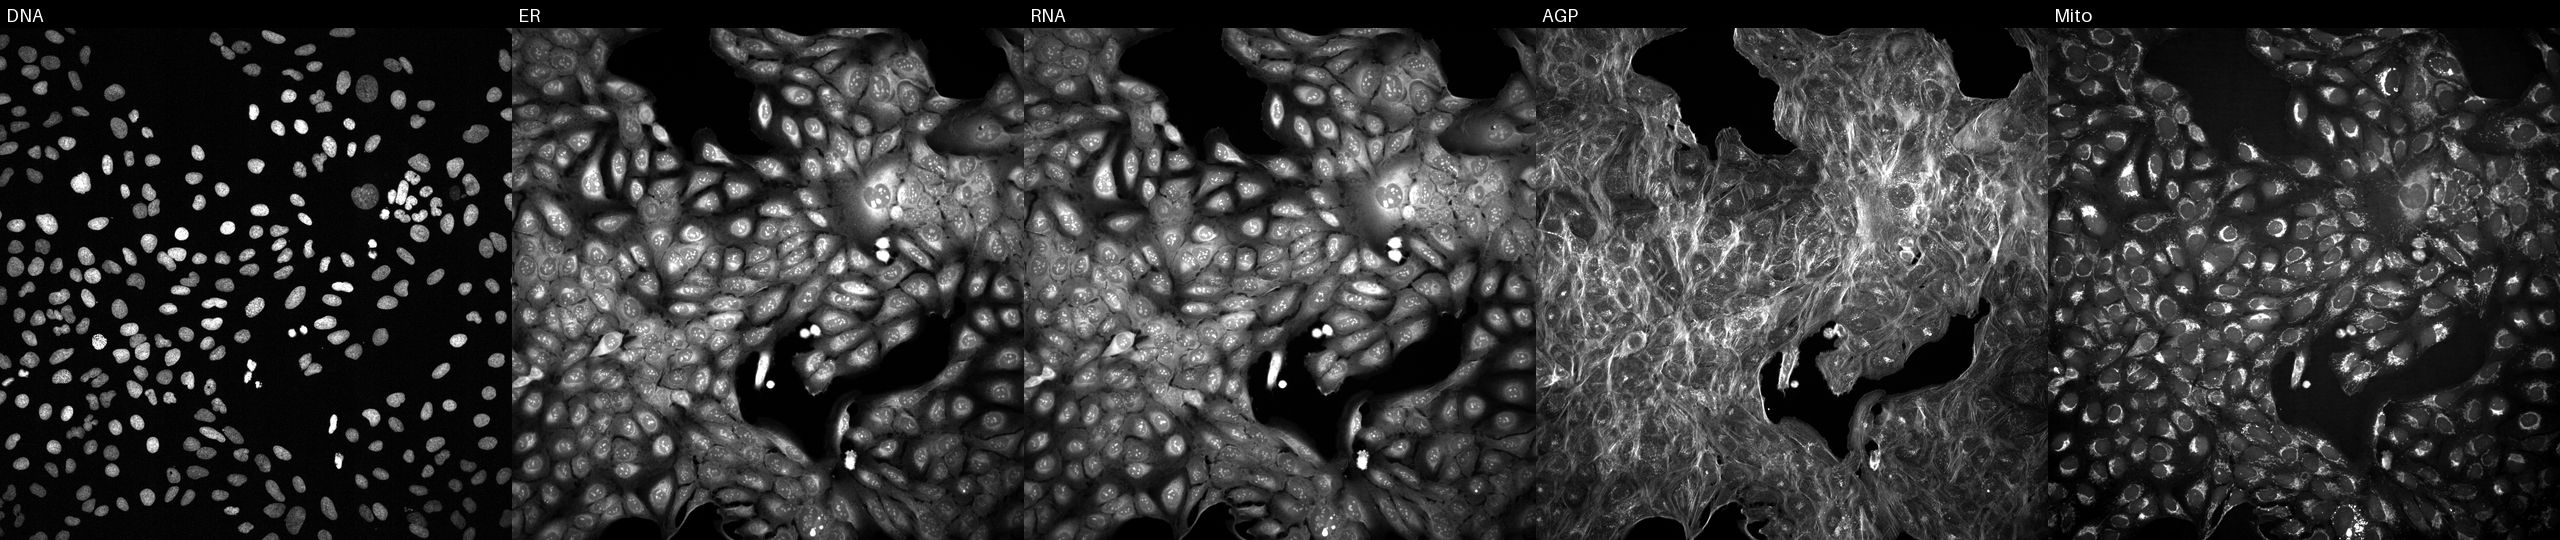
U2OS cells, Cell Painting assay, treated with aloxistatin (positive-control compound) (JUMP id JCP2022_085227). Panels show, left to right, Hoechst 33342, concanavalin A, SYTO 14, phalloidin and WGA, MitoTracker. Each panel is percentile-stretched 16-bit fluorescence.